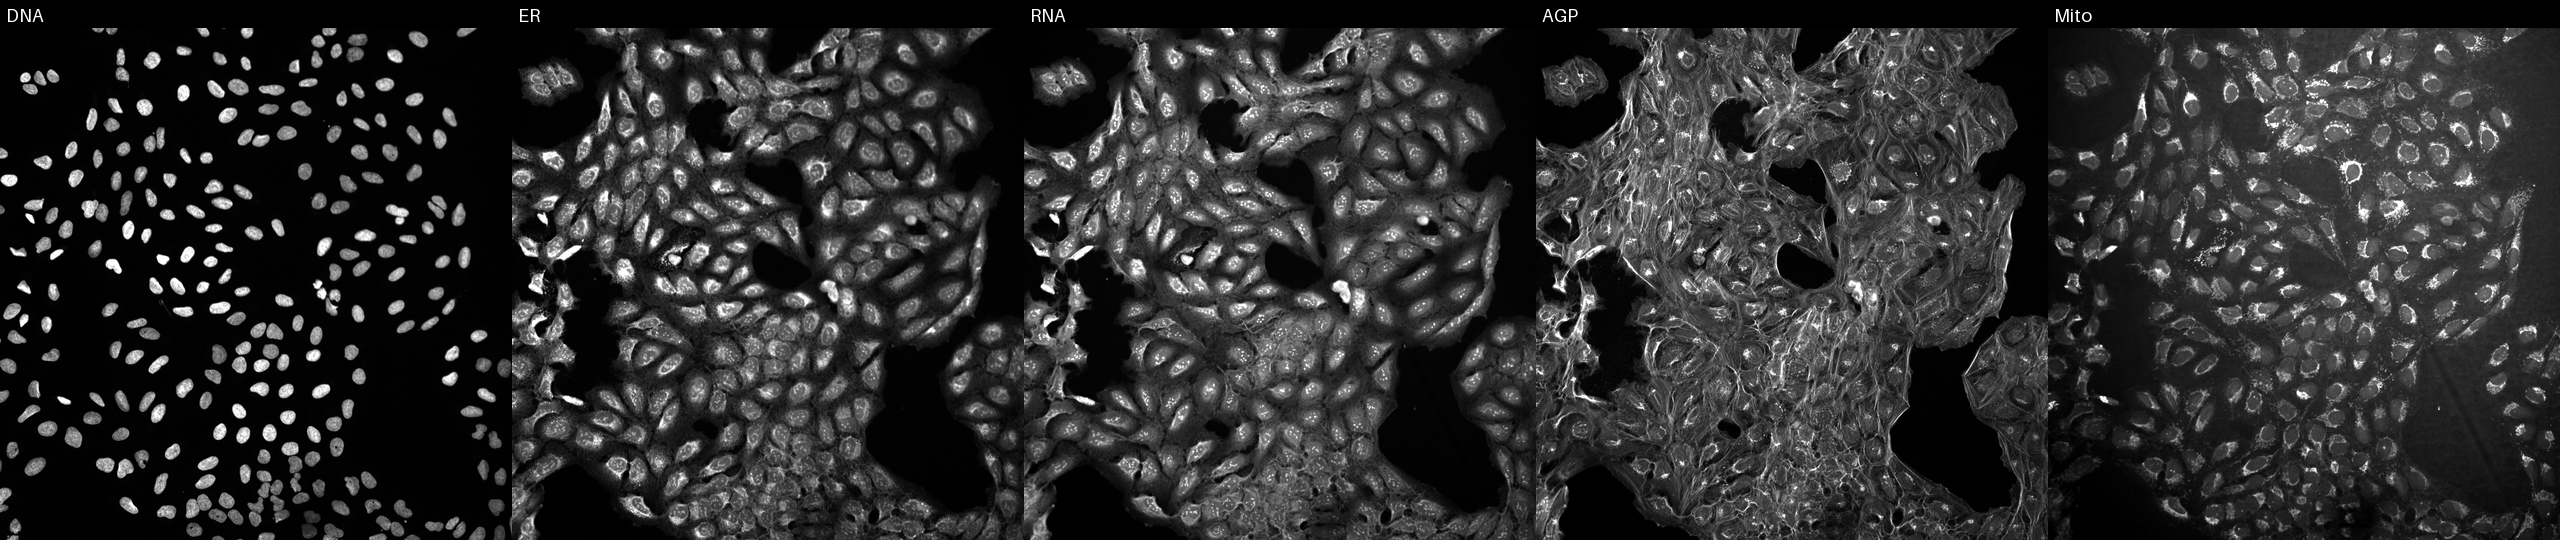
Five-channel Cell Painting image of U2OS cells in an empty control well (no perturbation) (JUMP id JCP2022_999999). Channels (left→right): Hoechst 33342, concanavalin A, SYTO 14, phalloidin and WGA, MitoTracker.